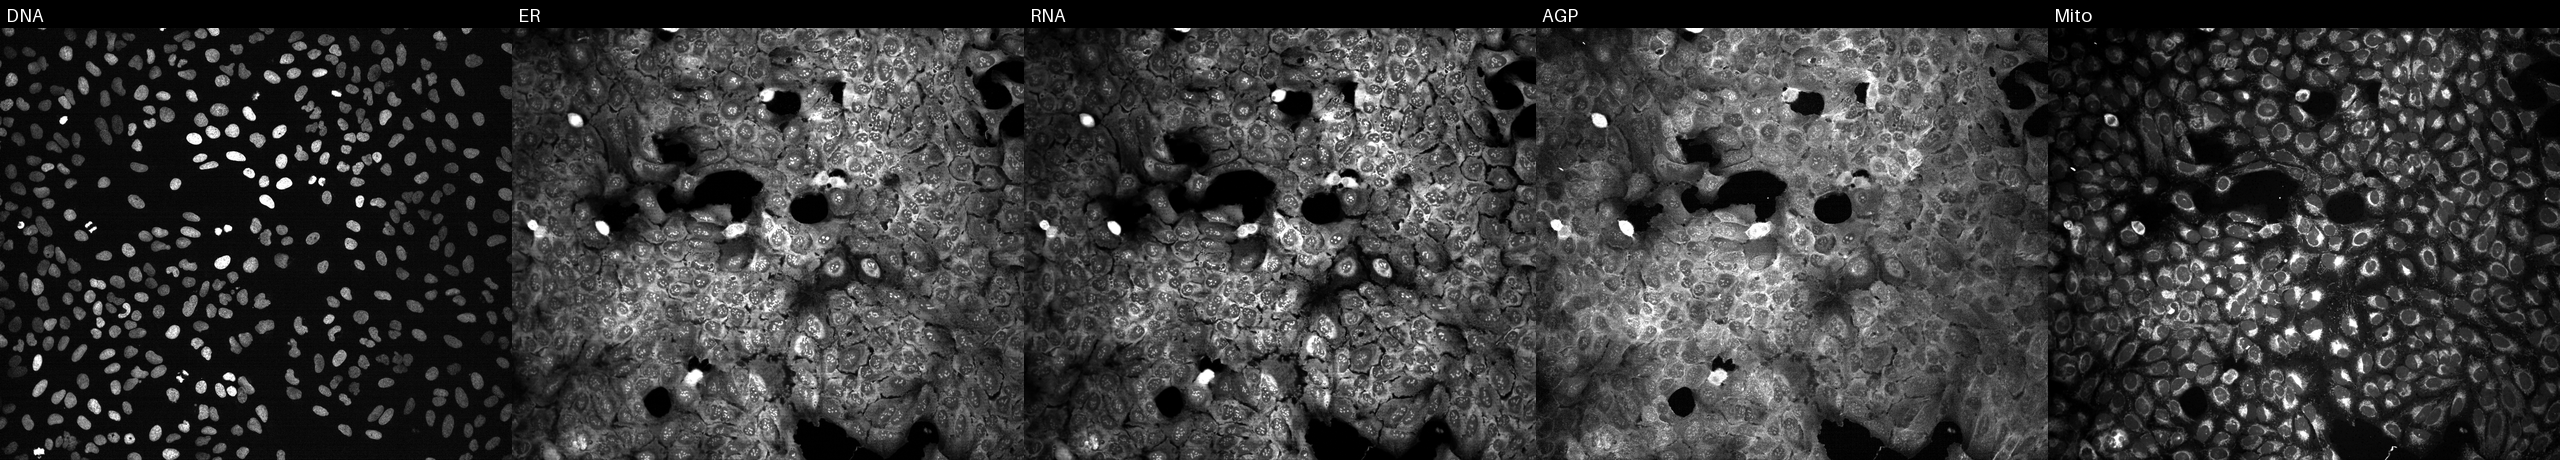
The five panels, left to right, show DNA (nuclei); ER (endoplasmic reticulum); RNA (nucleoli and cytoplasmic RNA); AGP (actin cytoskeleton, Golgi, and plasma membrane); Mito (mitochondria). U2OS osteosarcoma cells CRISPR-edited to disrupt DFFA. Cell Painting assay, JUMP-CP dataset.